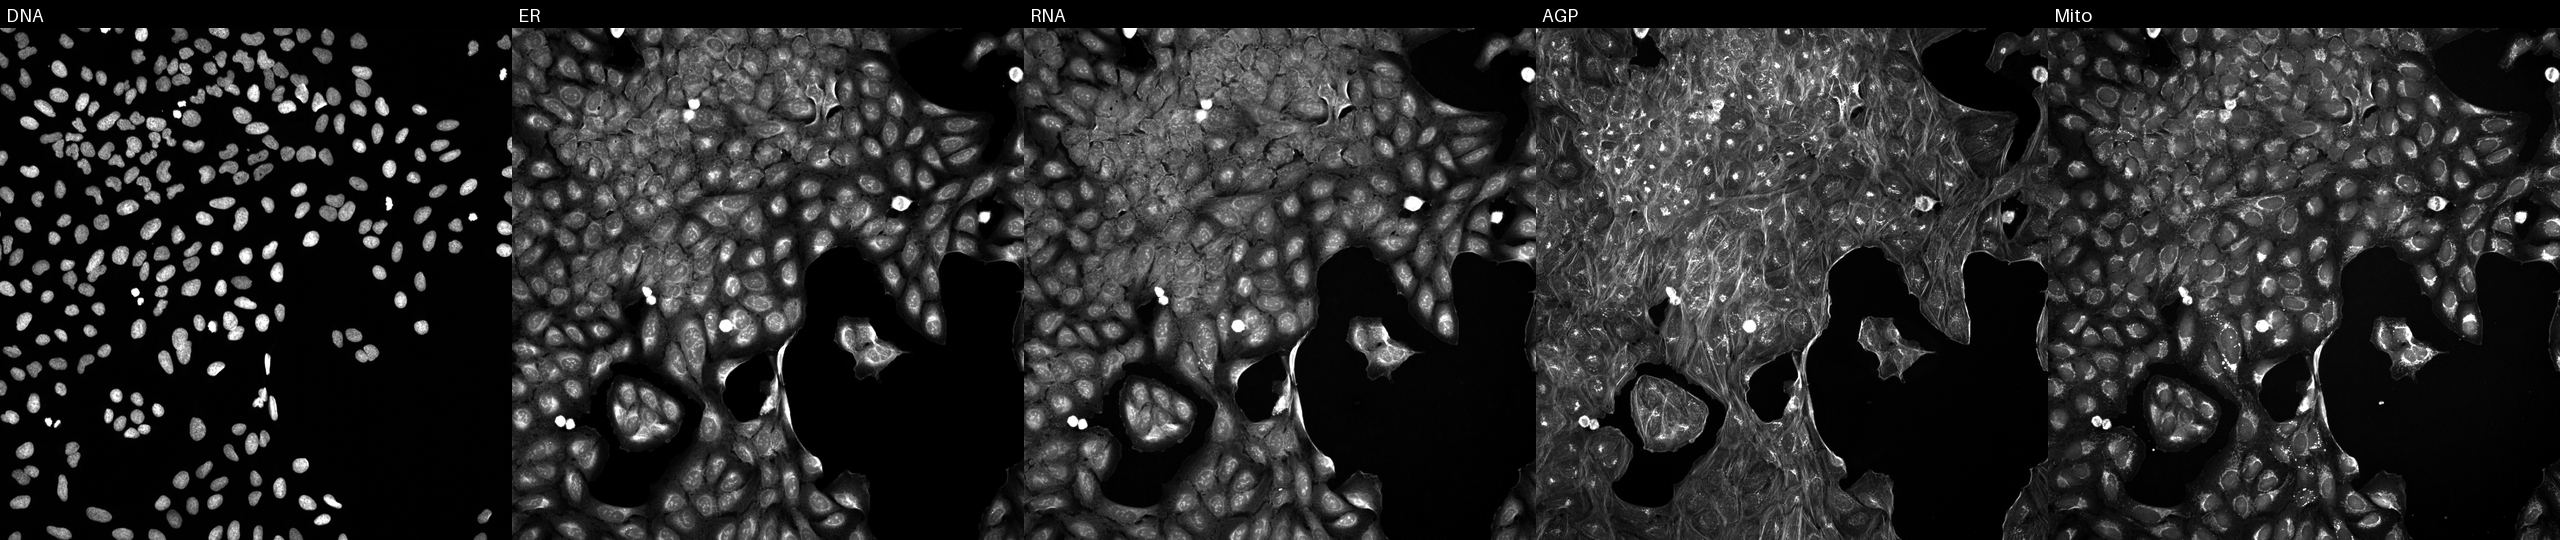
This image strip shows the five Cell Painting channels for a single field of U2OS cells exposed to DMSO alone as a negative control. Panels show, left to right, DNA, ER, RNA, AGP, and Mito. Source 5, plate ACPJUM032, well H22.